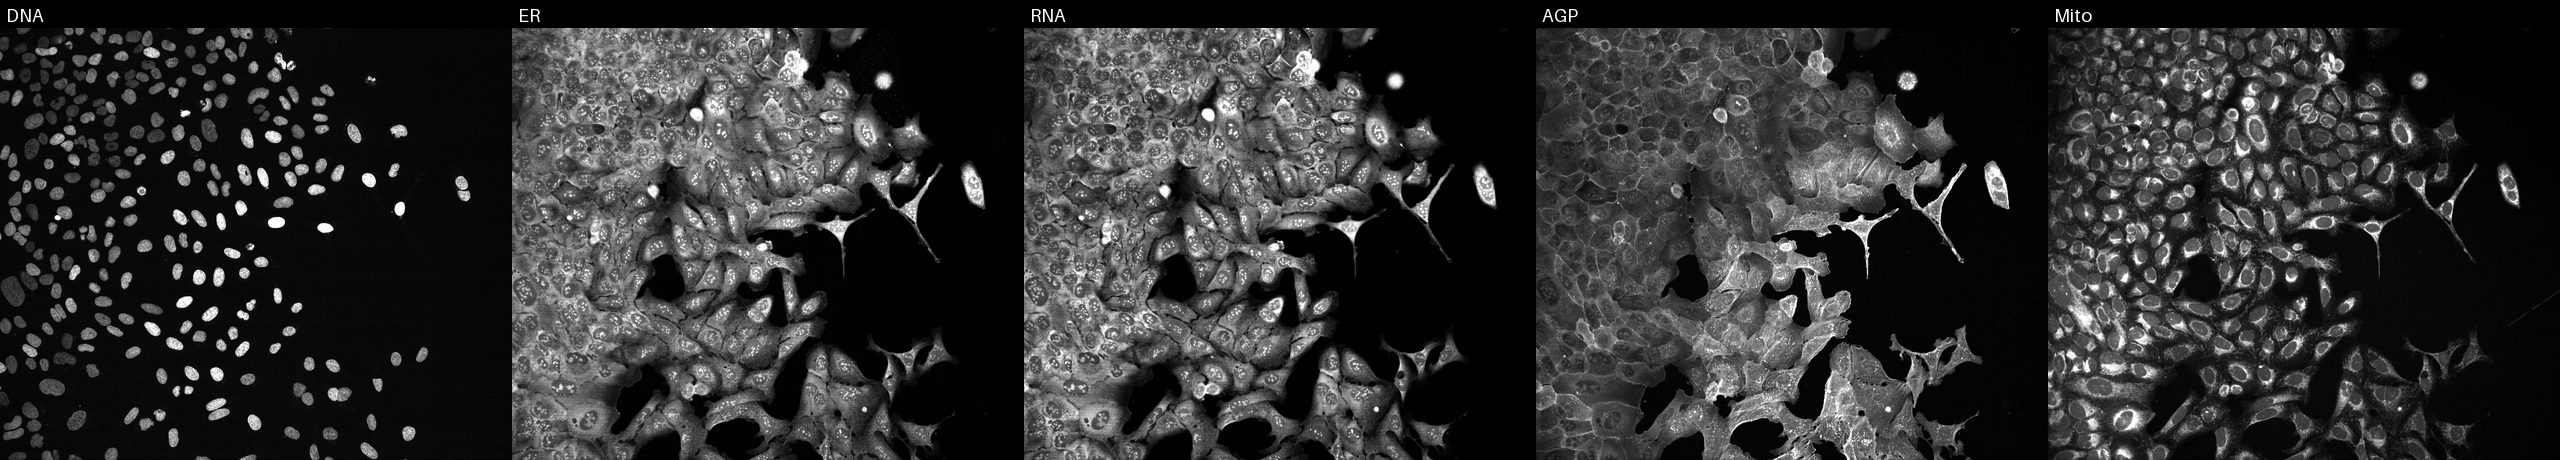
Five-channel Cell Painting image of U2OS cells CRISPR-edited to disrupt CTSZ. Channels (left→right): DNA, ER, RNA, AGP, and Mito.